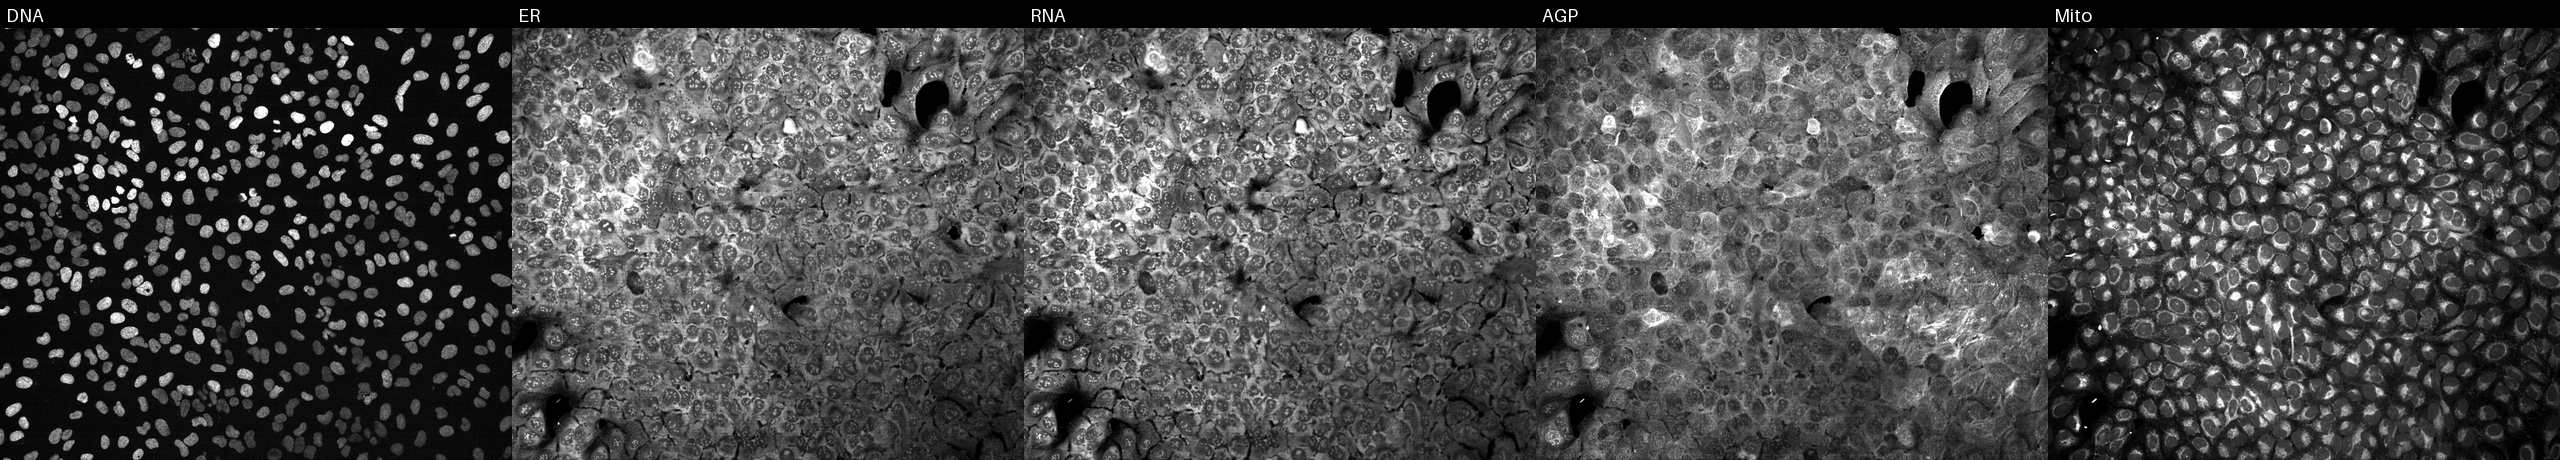
JUMP Cell Painting — CRISPR plate. U2OS cells with HAVCR1 knocked out by CRISPR. Panels show, left to right, DNA (nuclei); ER (endoplasmic reticulum); RNA (nucleoli and cytoplasmic RNA); AGP (actin cytoskeleton, Golgi, and plasma membrane); Mito (mitochondria).